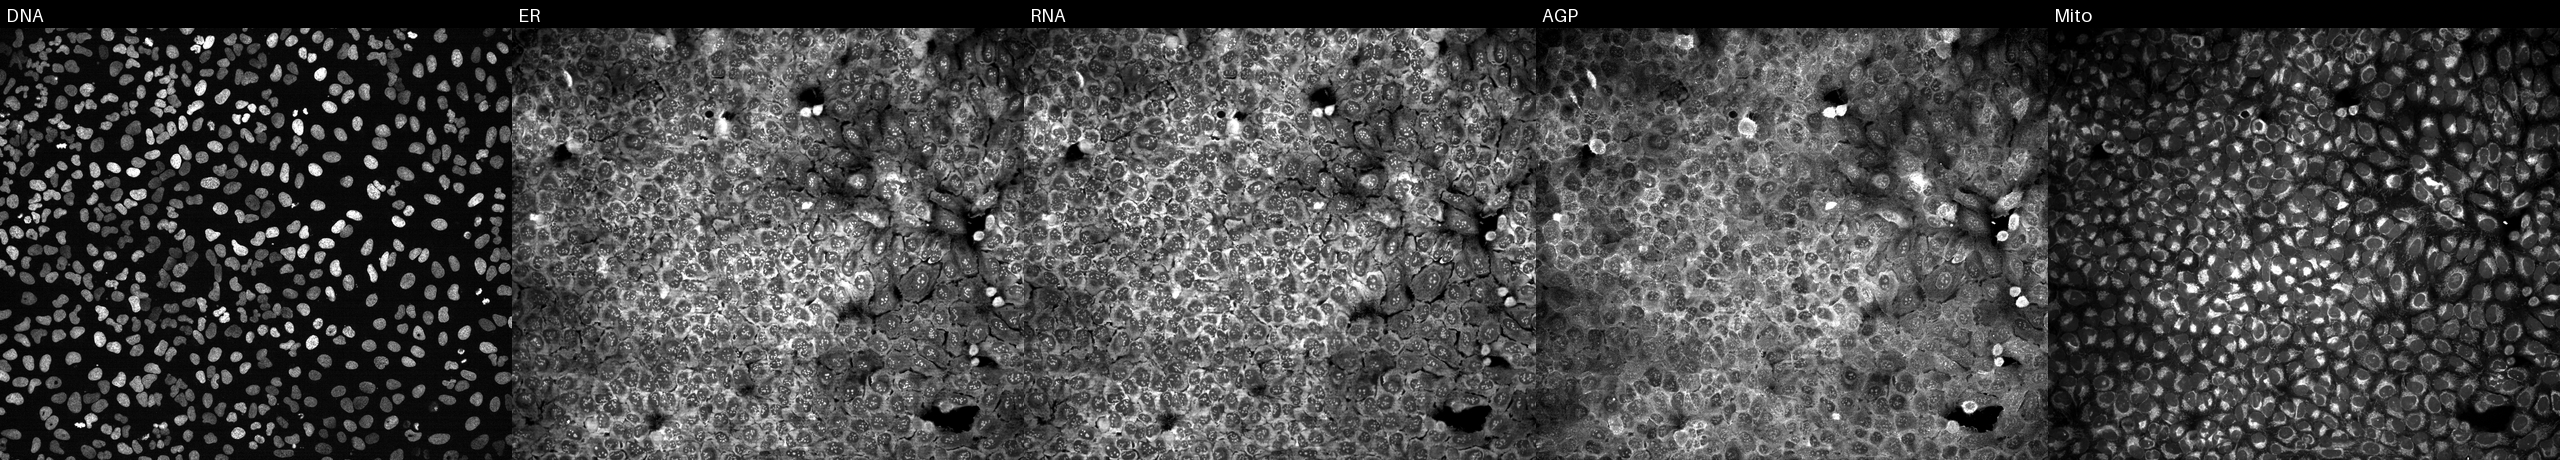
This image strip shows the five Cell Painting channels for a single field of U2OS cells following CRISPR knockout of MYO5C. The five panels, left to right, show Hoechst 33342, concanavalin A, SYTO 14, phalloidin and WGA, MitoTracker.